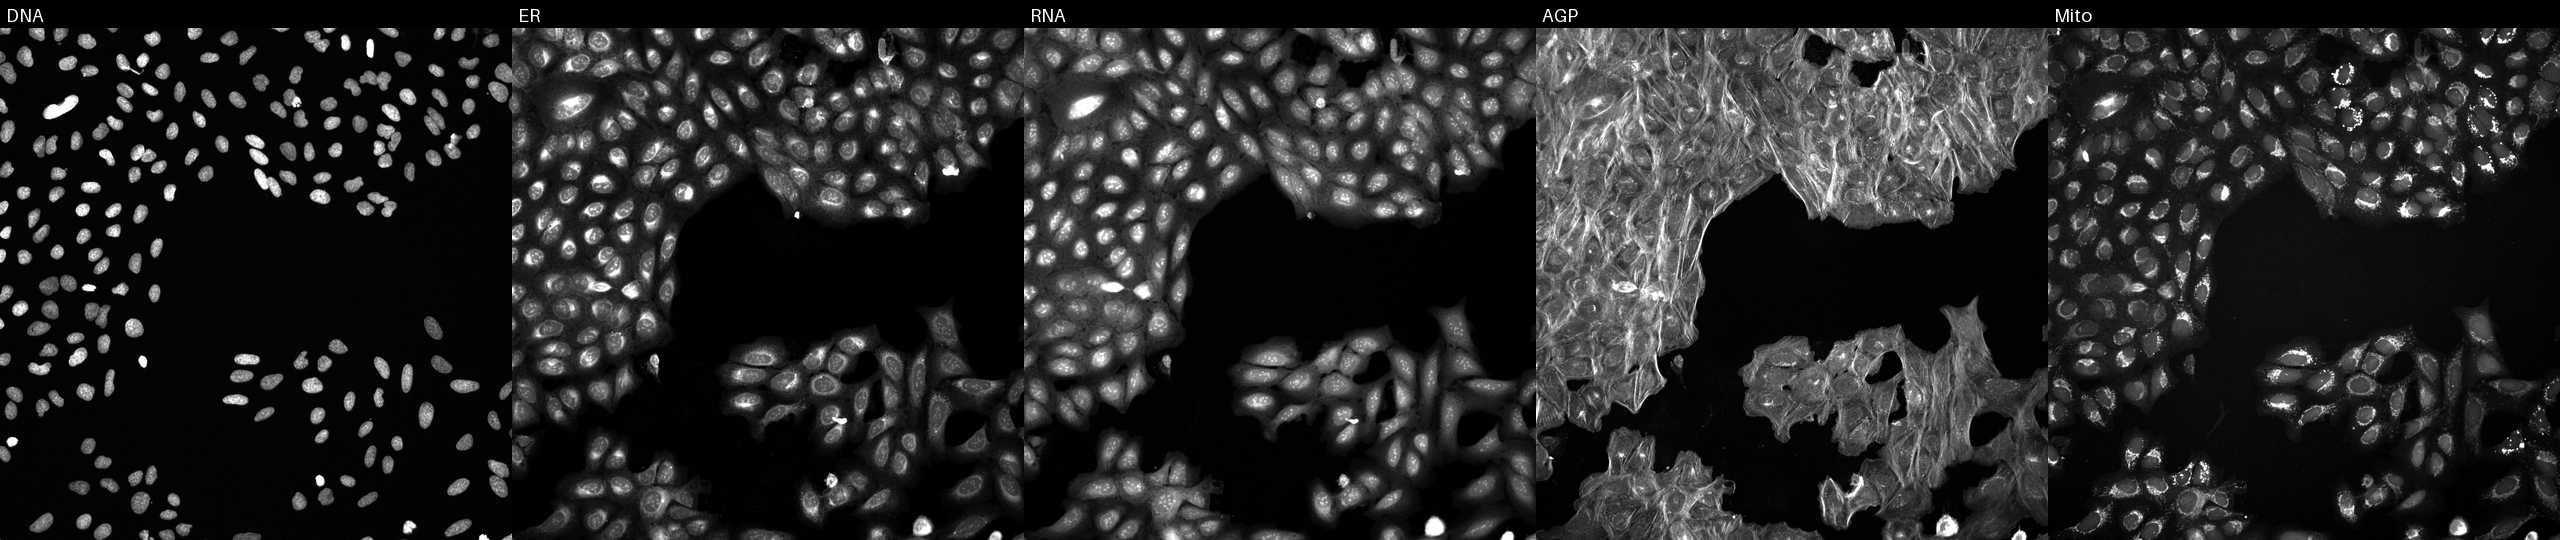
Panels show, left to right, DNA, ER, RNA, AGP, and Mito. U2OS osteosarcoma cells treated with a small-molecule compound (InChIKey ZLOFHYDAVUPZJX-UHFFFAOYSA-N) (JUMP id JCP2022_114118). Cell Painting assay, JUMP-CP dataset. Source 6, plate 110000293082, well E07.